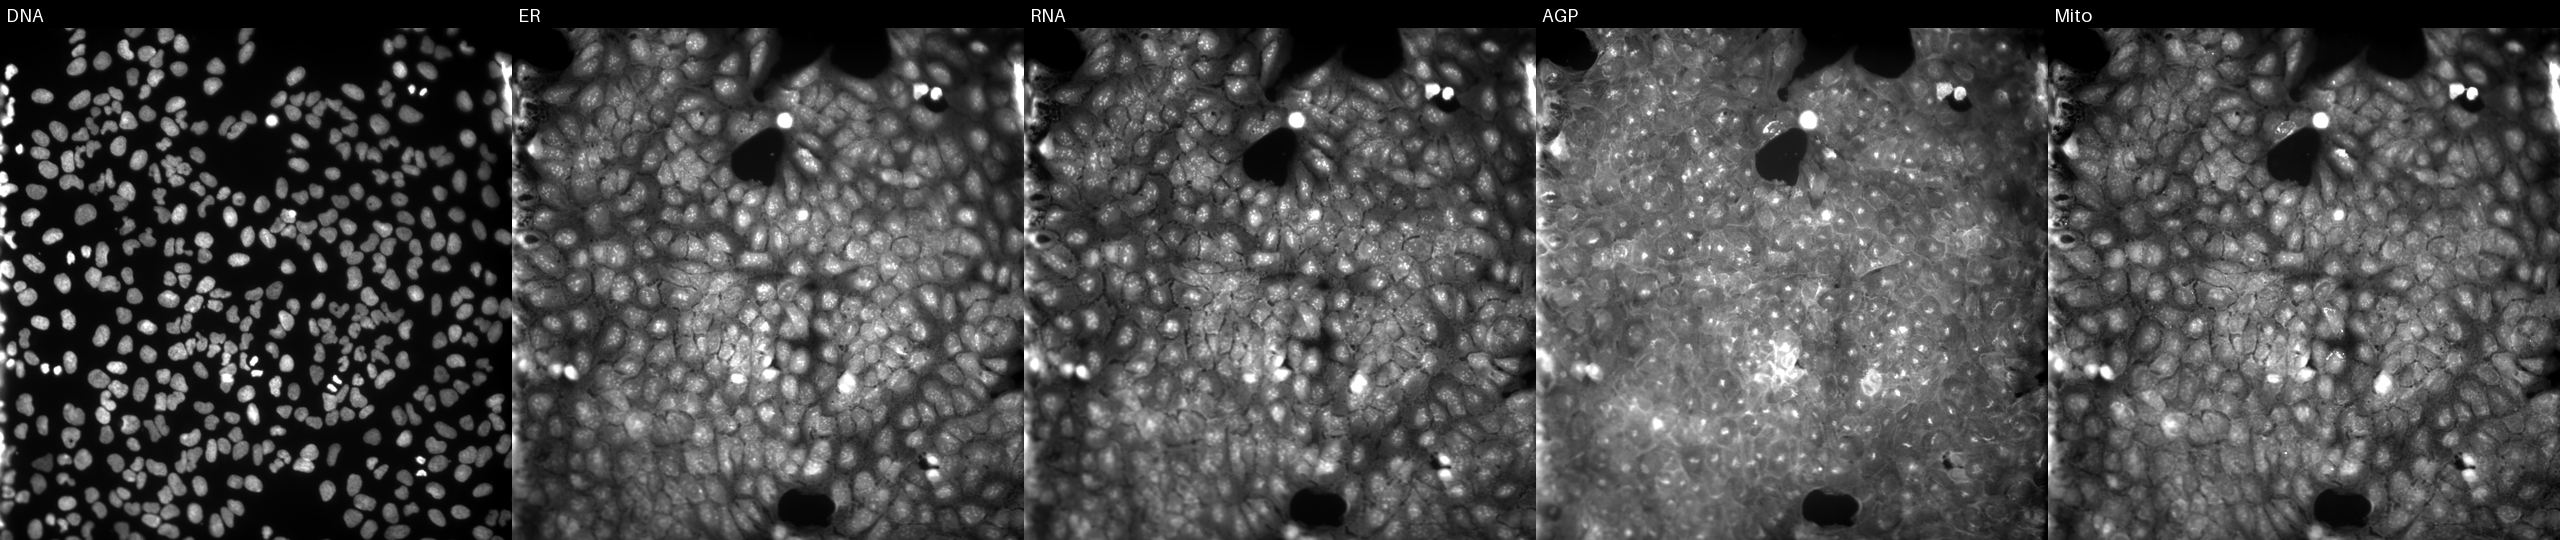
This image strip shows the five Cell Painting channels for a single field of U2OS cells exposed to a small-molecule compound (InChIKey CPHJFOQNOWEJIZ-UHFFFAOYSA-N) (JUMP id JCP2022_012616). From left to right: Hoechst 33342, concanavalin A, SYTO 14, phalloidin and WGA, MitoTracker. Source 9, plate GR00003382, well AD06.